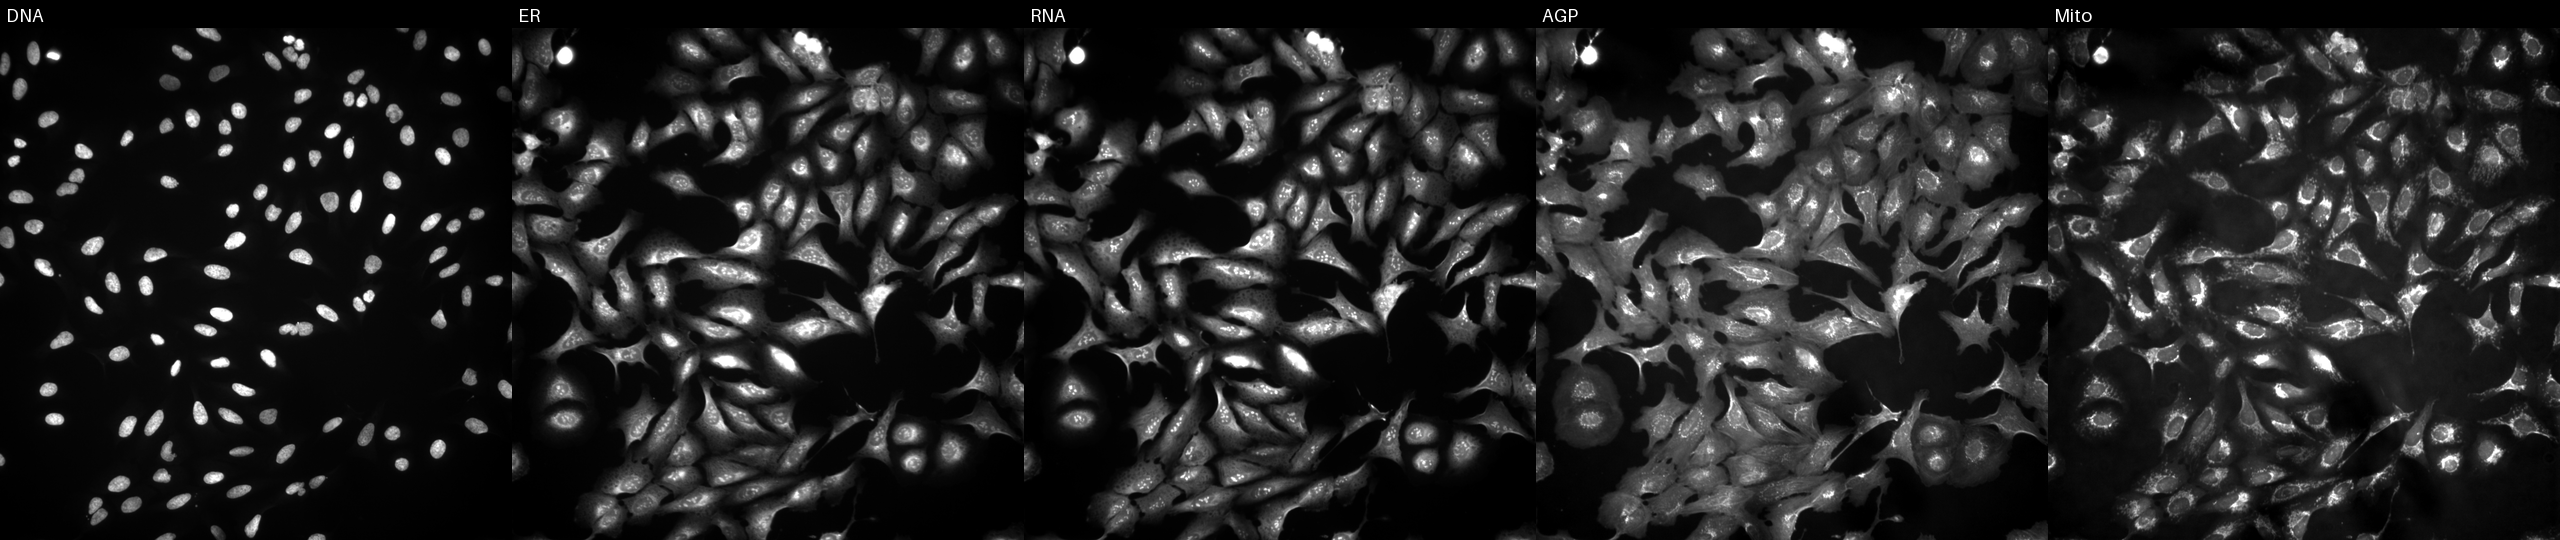
This image strip shows the five Cell Painting channels for a single field of U2OS cells overexpressing DLGAP5 via ORF transduction (JUMP id JCP2022_914670). From left to right: Hoechst 33342, concanavalin A, SYTO 14, phalloidin and WGA, MitoTracker. Source 4, plate BR00121543, well M11.